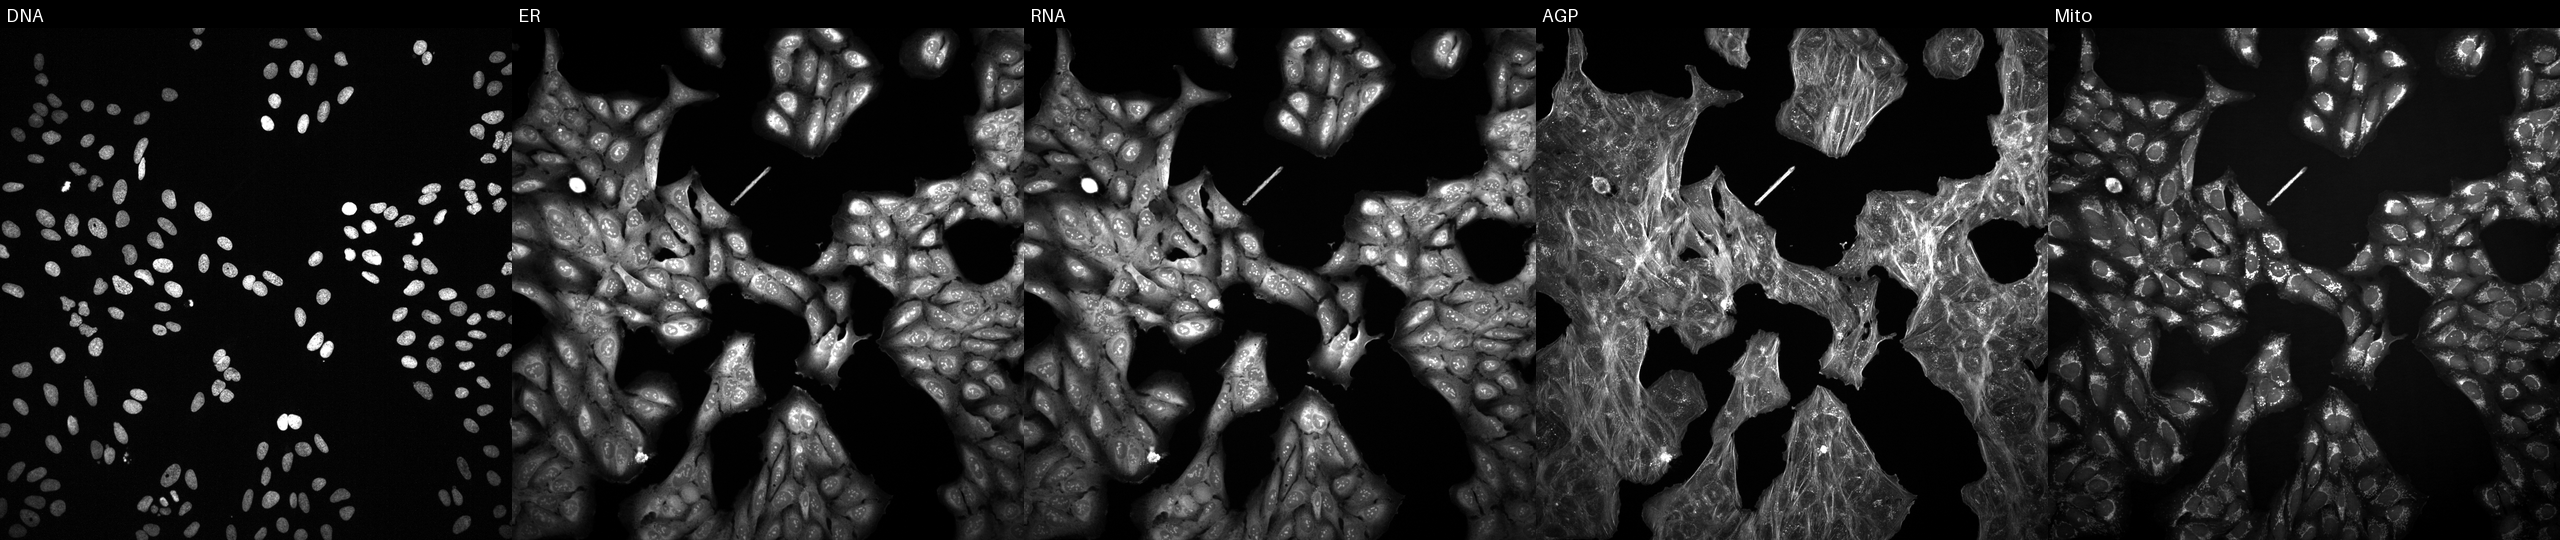
High-content fluorescence microscopy (Cell Painting). Cell line: U2OS. Perturbation: perturbed with a small-molecule compound (InChIKey RAHBGWKEPAQNFF-UHFFFAOYSA-N) [SMILES: CC1(C)CNc2cc(NC(=O)c3ccc[nH]c3=NCc3ccncc3)ccc21] (JUMP id JCP2022_077046). From left to right: DNA (nuclei); ER (endoplasmic reticulum); RNA (nucleoli and cytoplasmic RNA); AGP (actin cytoskeleton, Golgi, and plasma membrane); Mito (mitochondria).